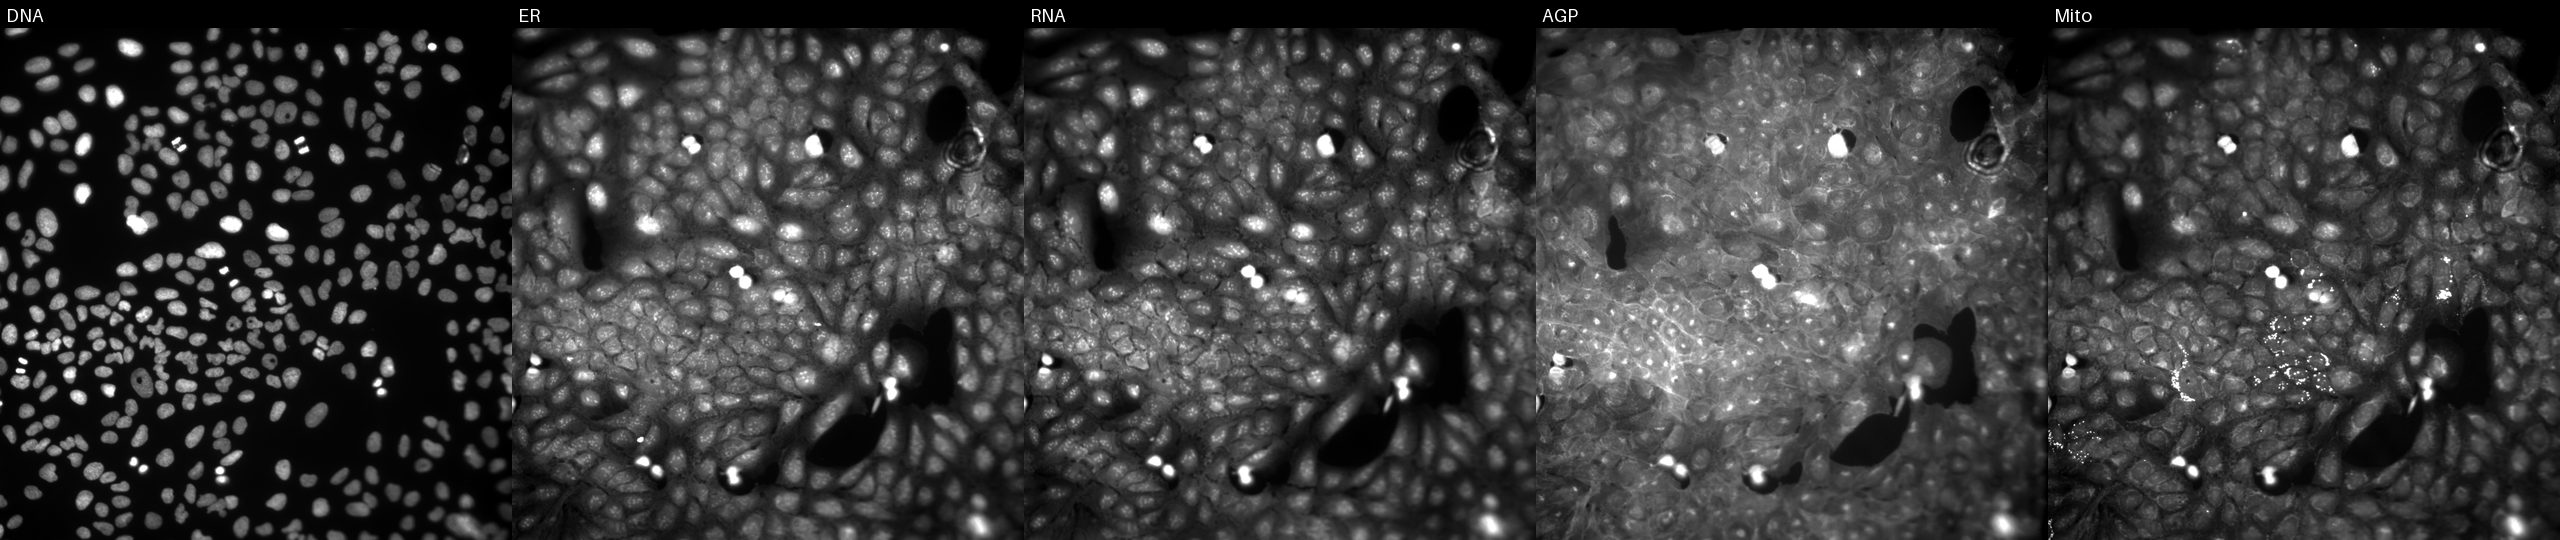
This image strip shows the five Cell Painting channels for a single field of U2OS cells treated with a small-molecule compound (InChIKey HIFJWDBUUBMUAV-UHFFFAOYSA-N) (JUMP id JCP2022_030378). The five panels, left to right, show Hoechst 33342, concanavalin A, SYTO 14, phalloidin and WGA, MitoTracker.